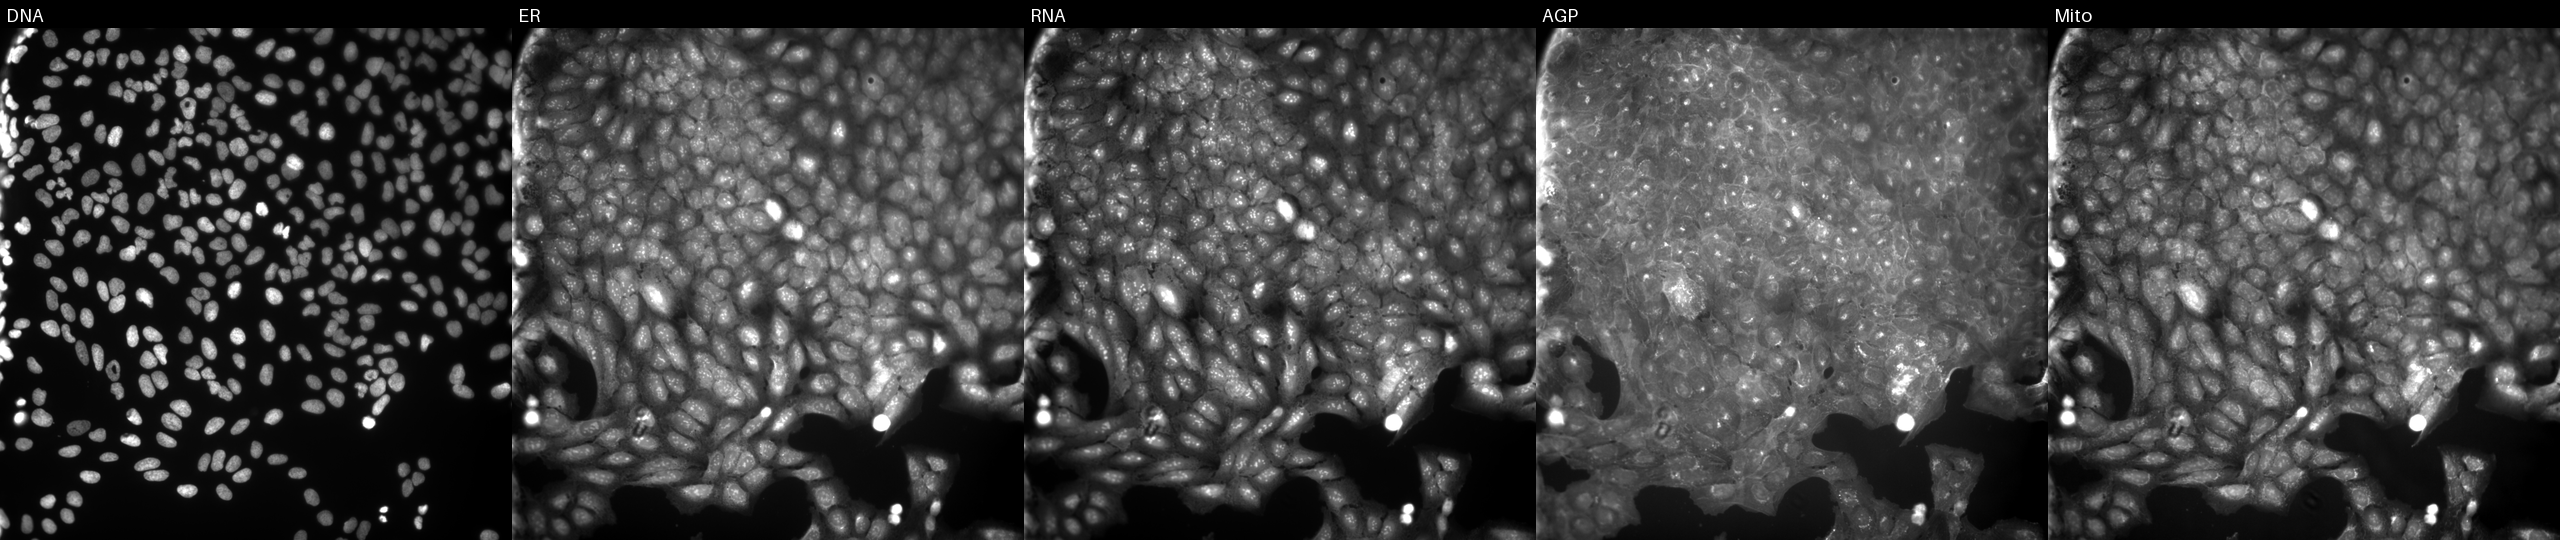
This image strip shows the five Cell Painting channels for a single field of U2OS cells perturbed with a small-molecule compound (InChIKey WZTTWNGEAPTPCC-UHFFFAOYSA-N) (JUMP id JCP2022_102239). Channels (left→right): DNA (nuclei); ER (endoplasmic reticulum); RNA (nucleoli and cytoplasmic RNA); AGP (actin cytoskeleton, Golgi, and plasma membrane); Mito (mitochondria).